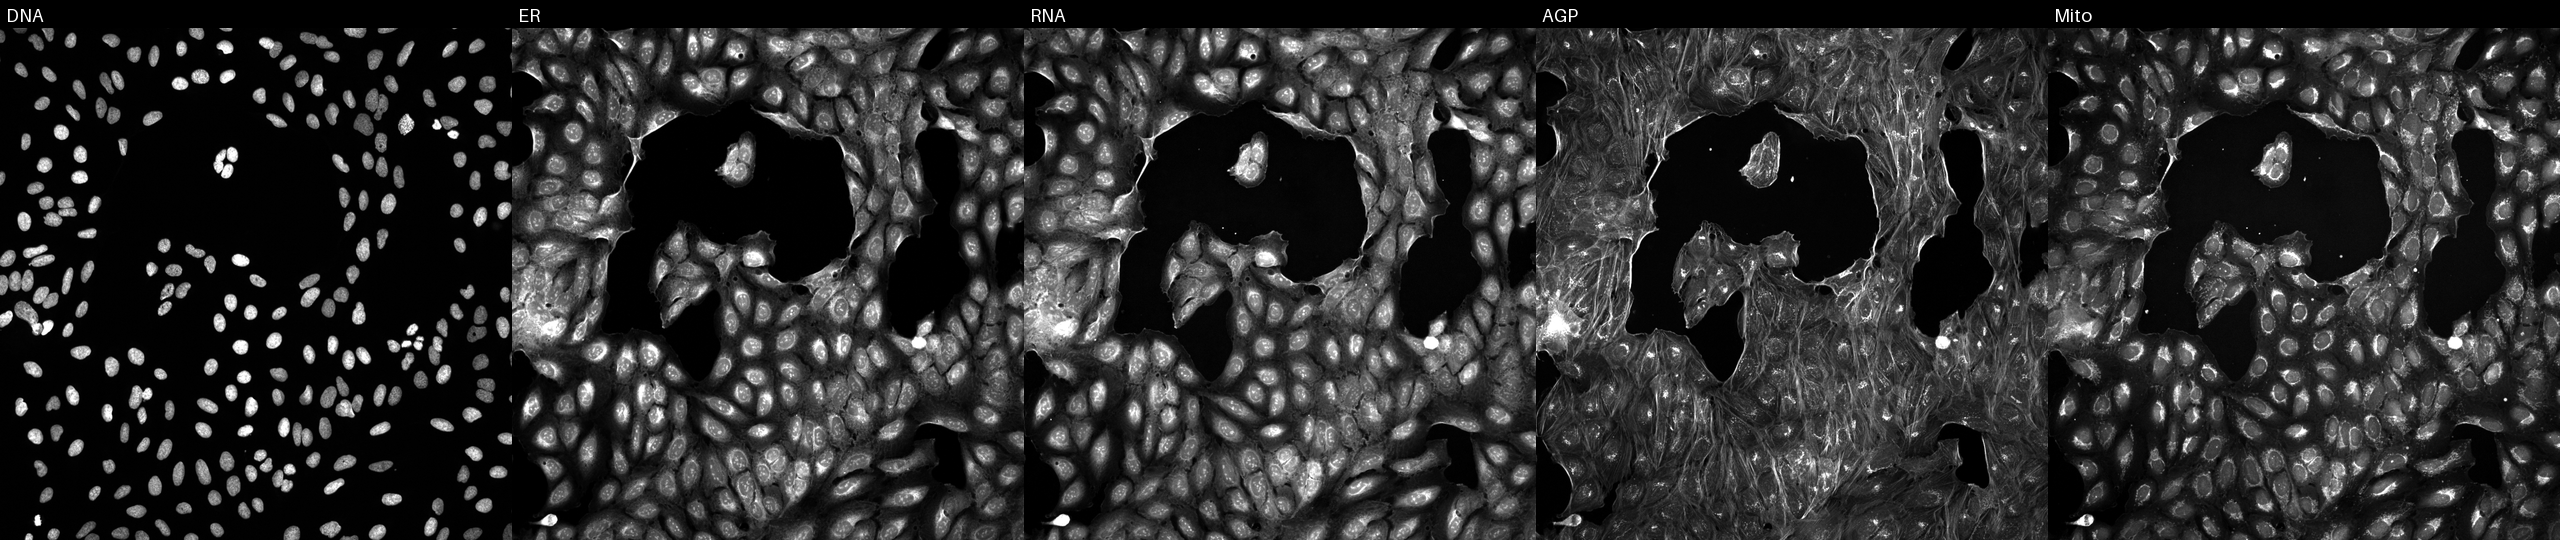
U2OS cells, Cell Painting assay, treated with a small-molecule compound (InChIKey PHLBKPHSAVXXEF-UHFFFAOYSA-N) [SMILES: O=c1n(CCCN2CCN(c3cccc(Cl)c3)CC2)nc2ccccn12]. Channels (left→right): DNA (nuclei); ER (endoplasmic reticulum); RNA (nucleoli and cytoplasmic RNA); AGP (actin cytoskeleton, Golgi, and plasma membrane); Mito (mitochondria). Each panel is percentile-stretched 16-bit fluorescence.